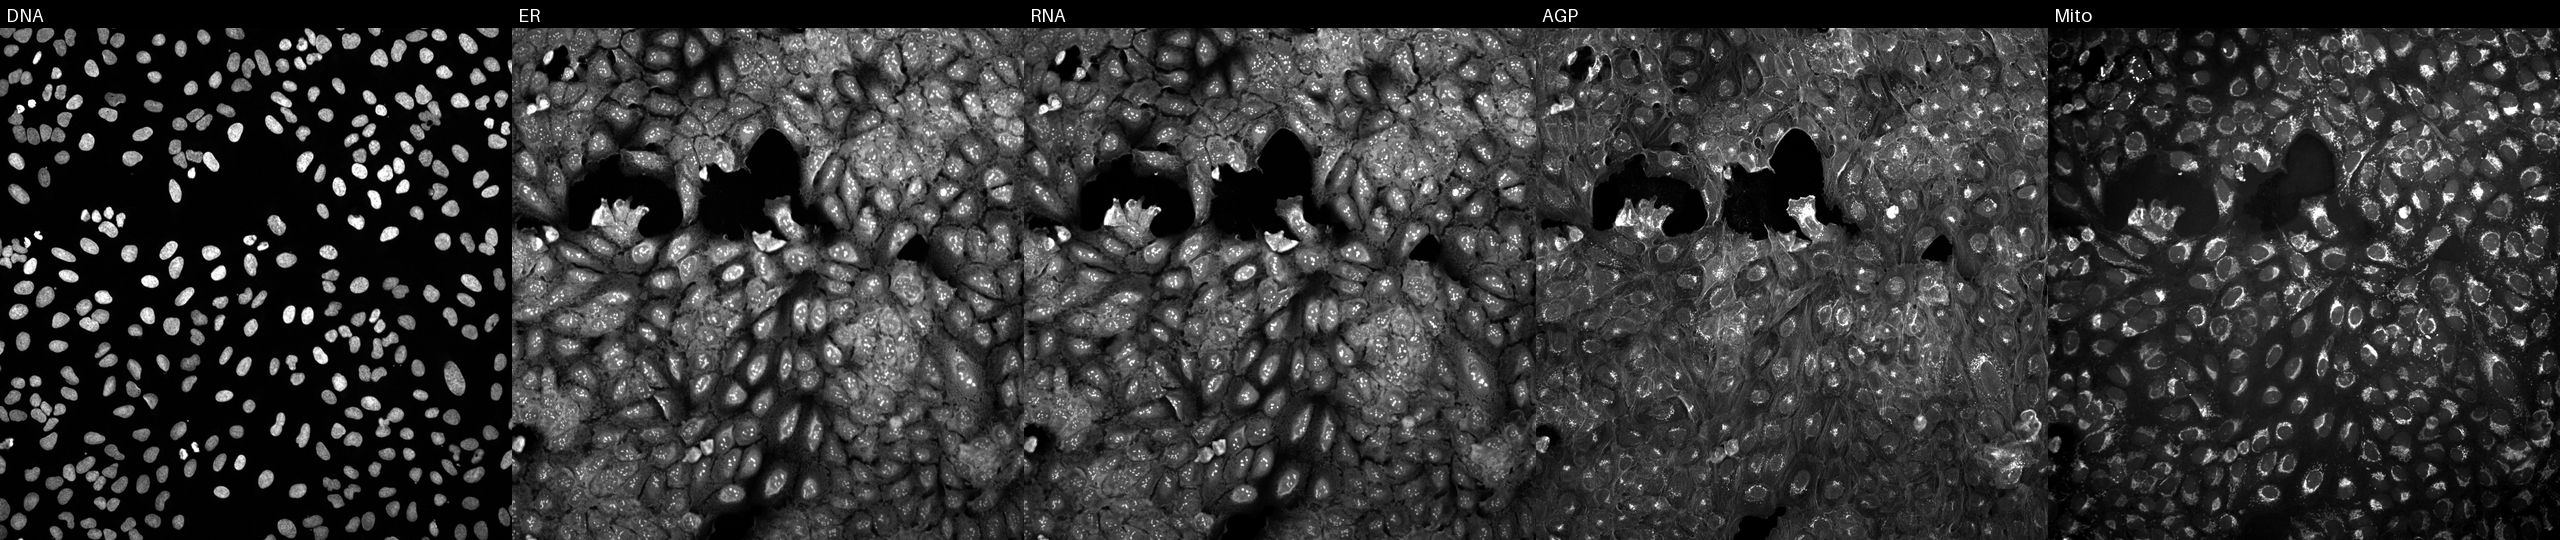
Five-channel Cell Painting image of U2OS cells in an empty control well (no perturbation). The five panels, left to right, show DNA (nuclei); ER (endoplasmic reticulum); RNA (nucleoli and cytoplasmic RNA); AGP (actin cytoskeleton, Golgi, and plasma membrane); Mito (mitochondria).